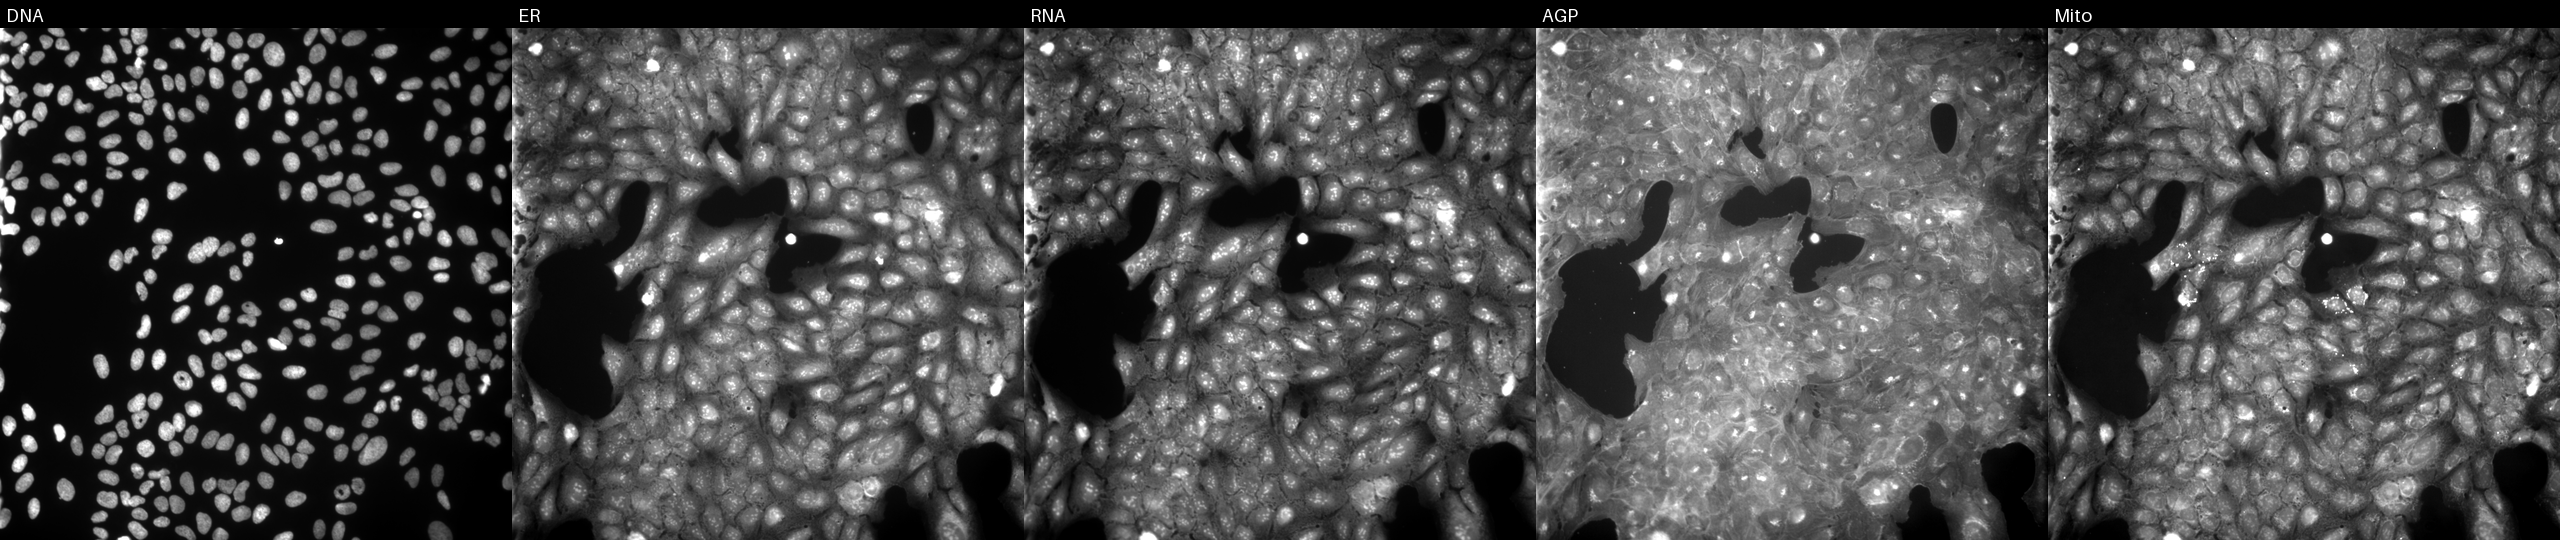
High-content fluorescence microscopy (Cell Painting). Cell line: U2OS. Perturbation: exposed to a small-molecule compound (JUMP id JCP2022_029569). Panels show, left to right, Hoechst 33342, concanavalin A, SYTO 14, phalloidin and WGA, MitoTracker. Source 9, plate GR00003381, well M17.